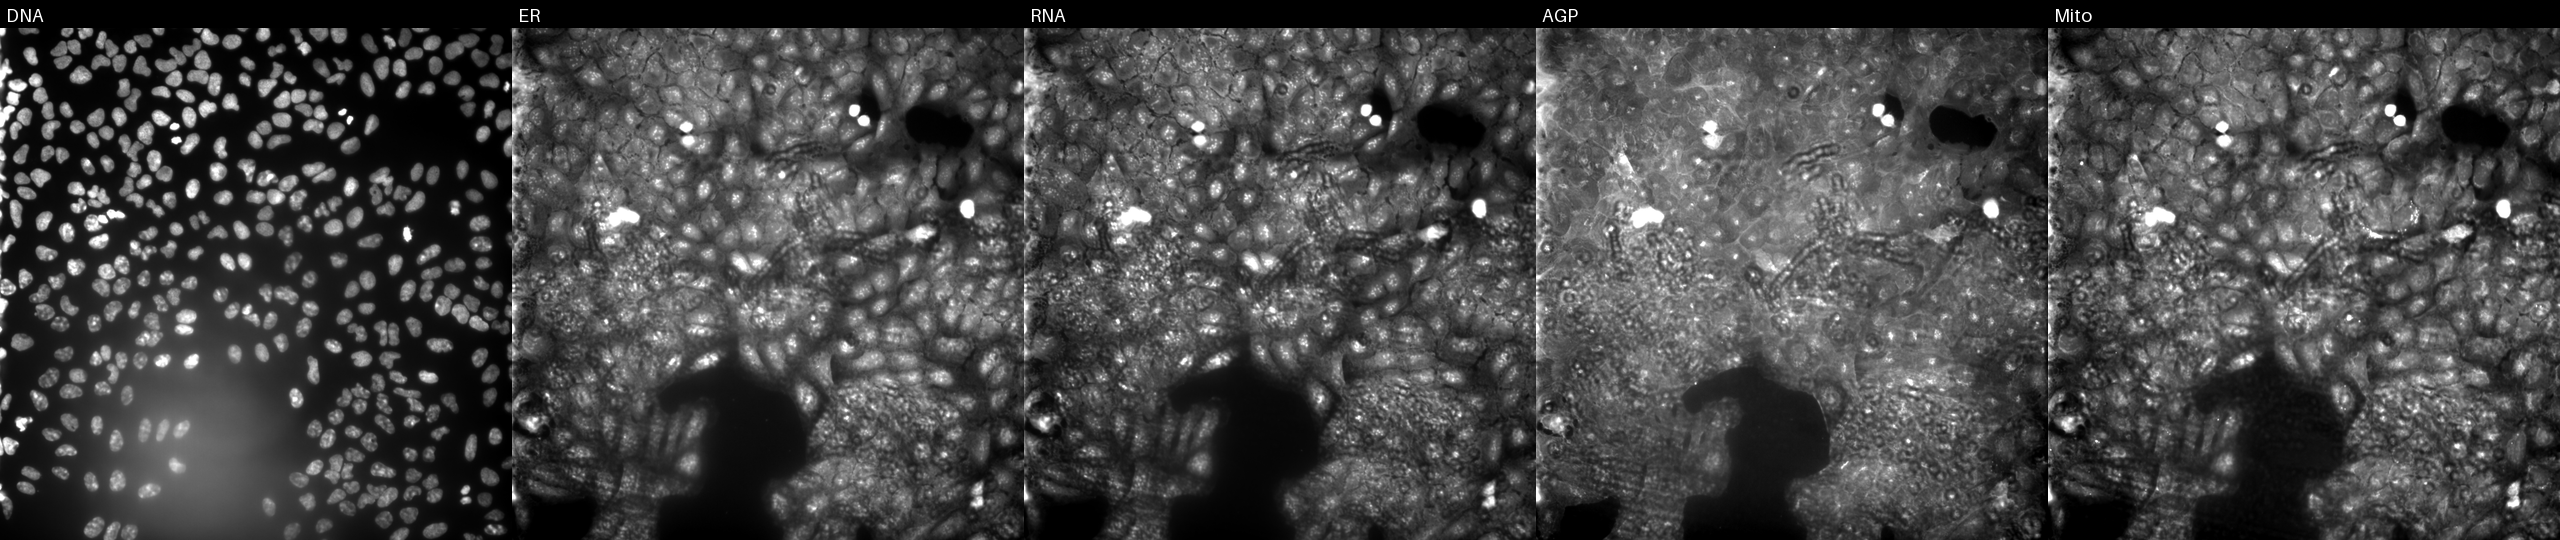
This image strip shows the five Cell Painting channels for a single field of U2OS cells treated with a small-molecule compound. Channels (left→right): Hoechst 33342, concanavalin A, SYTO 14, phalloidin and WGA, MitoTracker. Source 9, plate GR00003382, well I20.